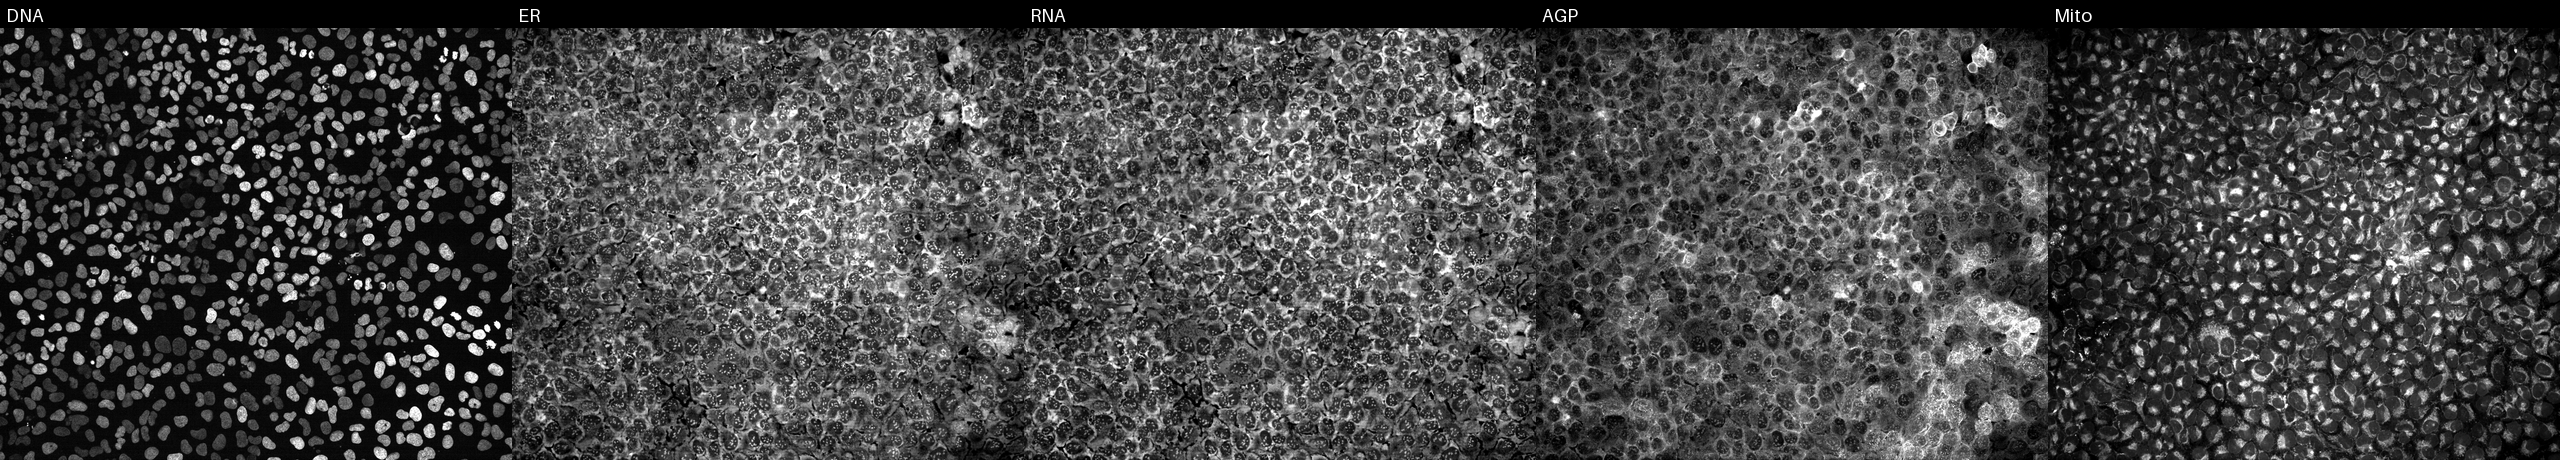
Five-channel Cell Painting image of U2OS cells exposed to the positive-control compound aloxistatin (JUMP id JCP2022_085227). Channels (left→right): DNA, ER, RNA, AGP, and Mito. Source 13, plate CP-CC9-R4-03, well I01.